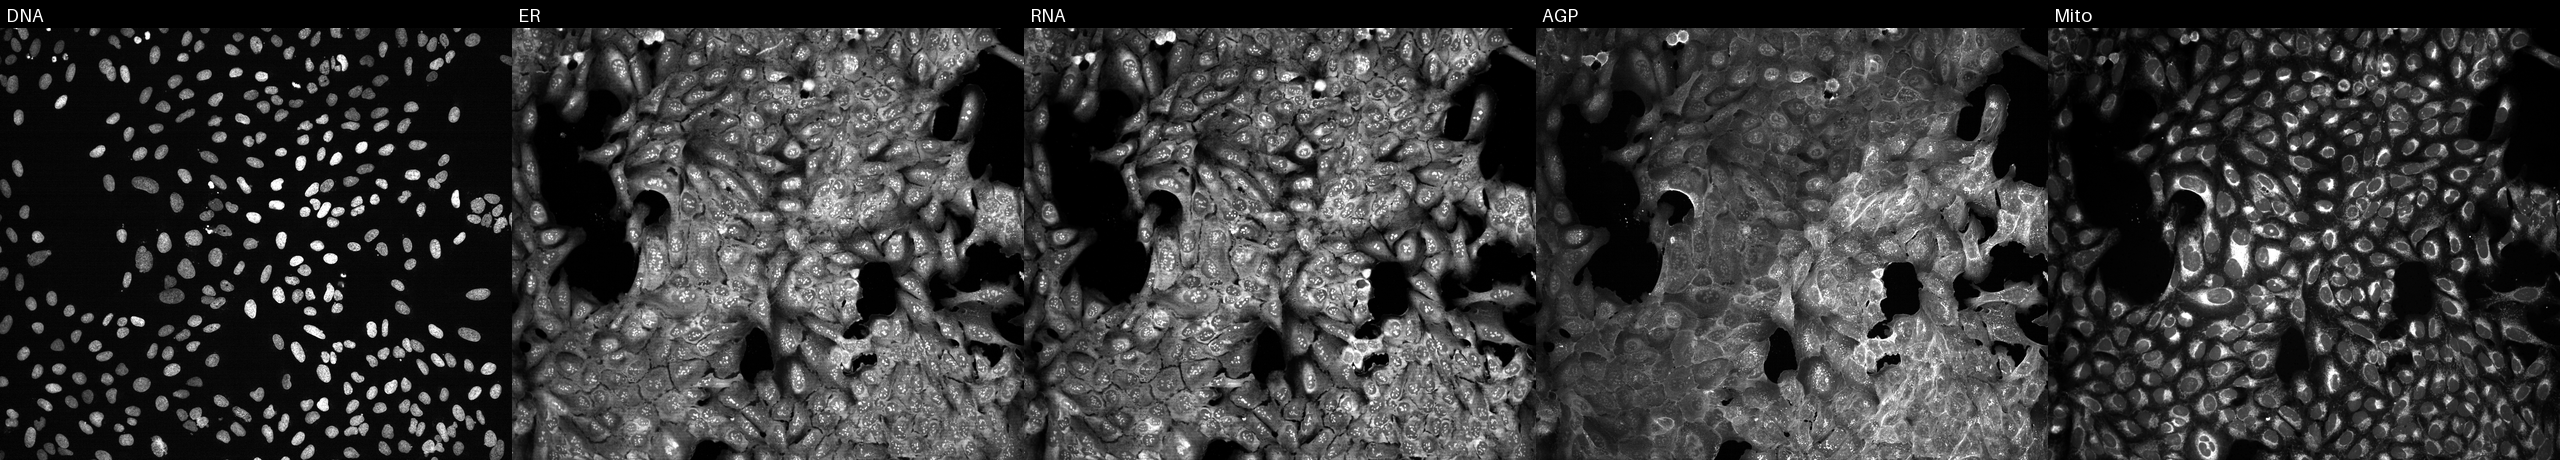
Panels show, left to right, DNA, ER, RNA, AGP, and Mito. U2OS osteosarcoma cells with NFX1 knocked out by CRISPR (JUMP id JCP2022_804557). Cell Painting assay, JUMP-CP dataset. Source 13, plate CP-CC9-R6-19, well B18.